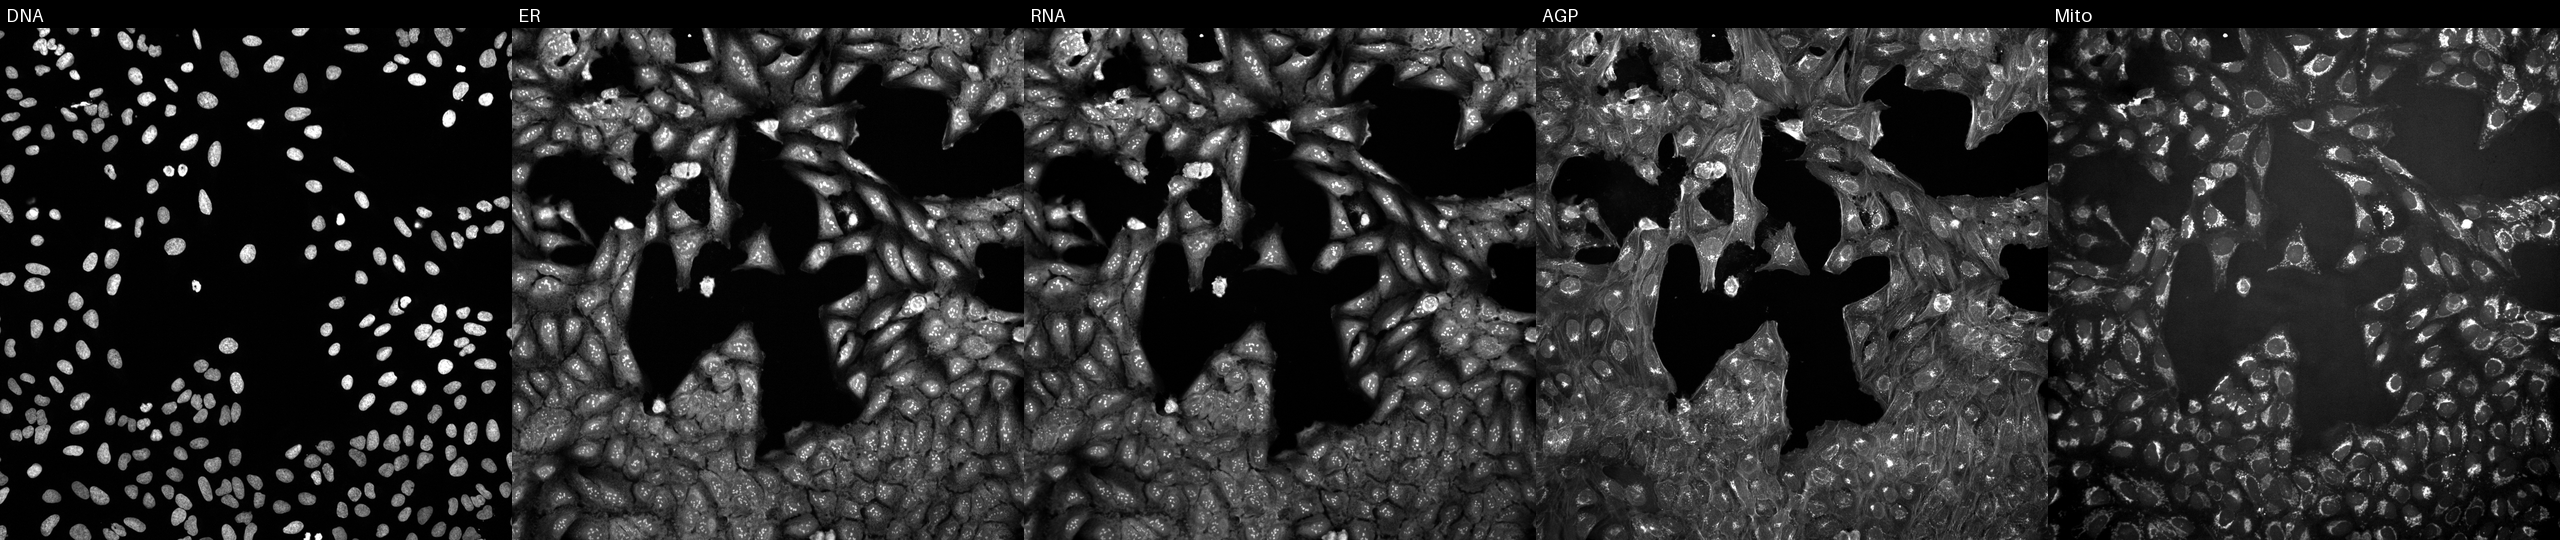
This image strip shows the five Cell Painting channels for a single field of U2OS cells perturbed with a small-molecule compound (JUMP id JCP2022_001206). From left to right: DNA, ER, RNA, AGP, and Mito.